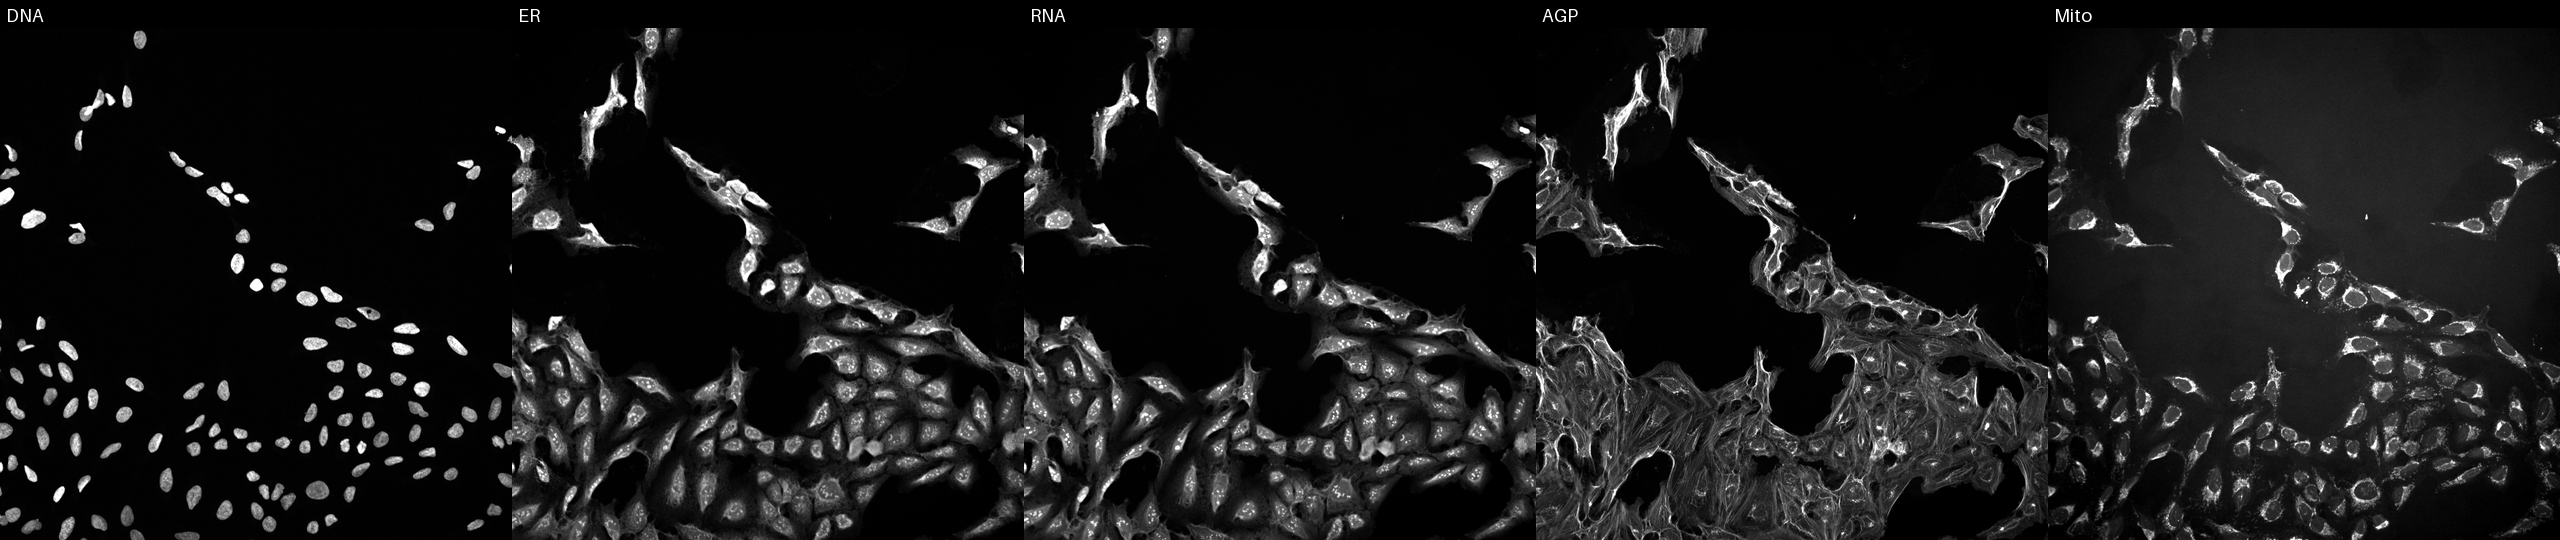
U2OS cells, Cell Painting assay, exposed to a small-molecule compound (JUMP id JCP2022_100264). The five panels, left to right, show DNA (nuclei); ER (endoplasmic reticulum); RNA (nucleoli and cytoplasmic RNA); AGP (actin cytoskeleton, Golgi, and plasma membrane); Mito (mitochondria). Each panel is percentile-stretched 16-bit fluorescence. Source 10, plate Dest210726-160150, well A07.